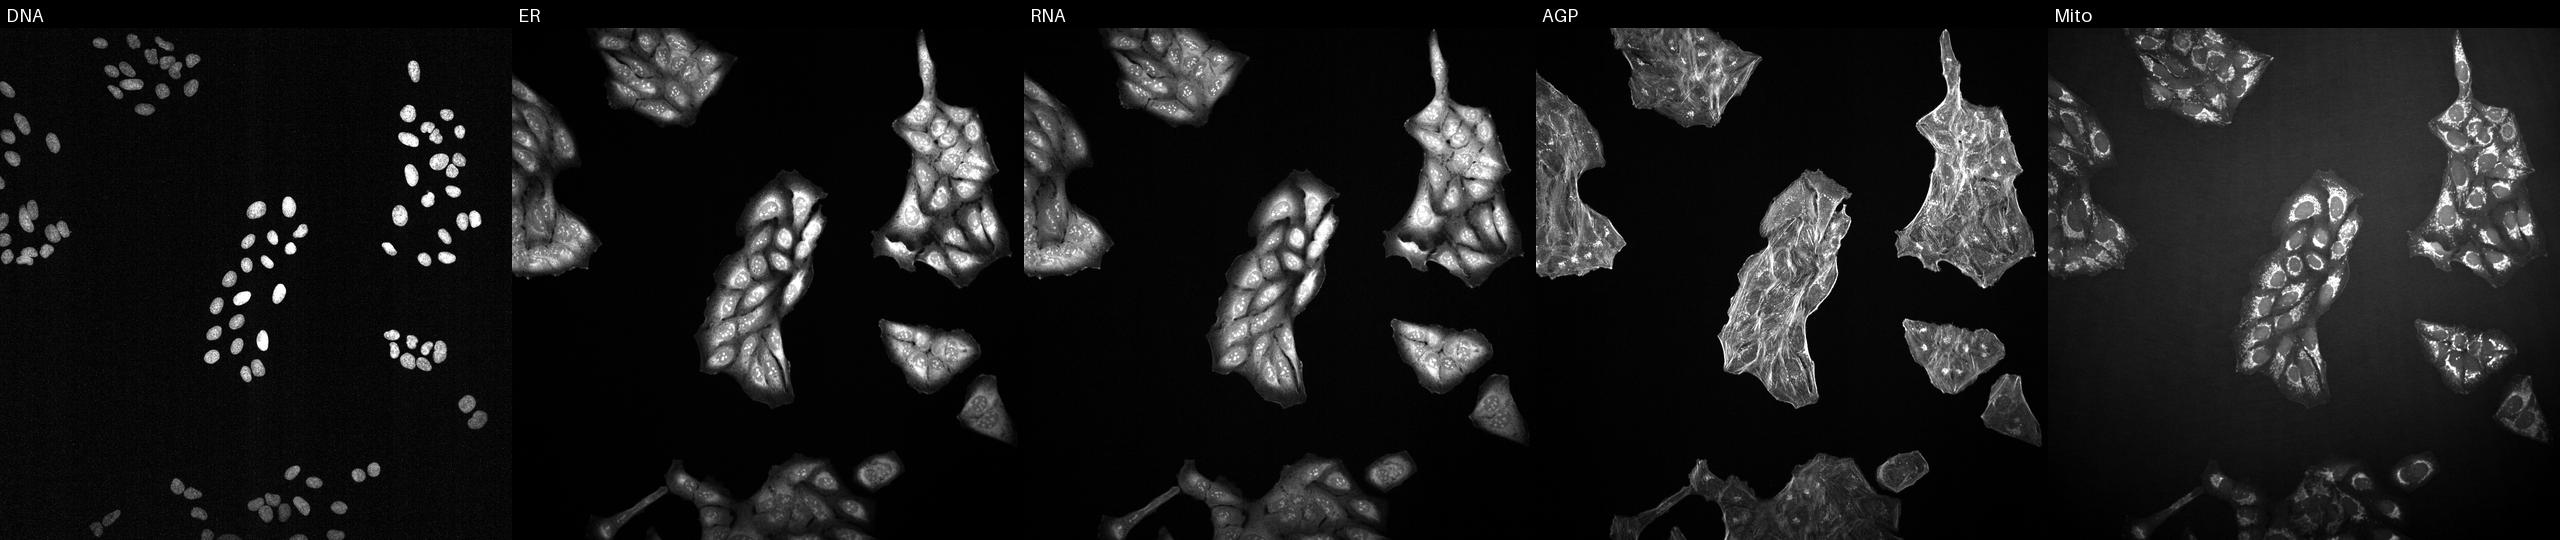
JUMP Cell Painting — TARGET2 plate. U2OS cells exposed to a small-molecule compound (InChIKey HJYYPODYNSCCOU-UHFFFAOYSA-N). Panels show, left to right, DNA (nuclei); ER (endoplasmic reticulum); RNA (nucleoli and cytoplasmic RNA); AGP (actin cytoskeleton, Golgi, and plasma membrane); Mito (mitochondria).